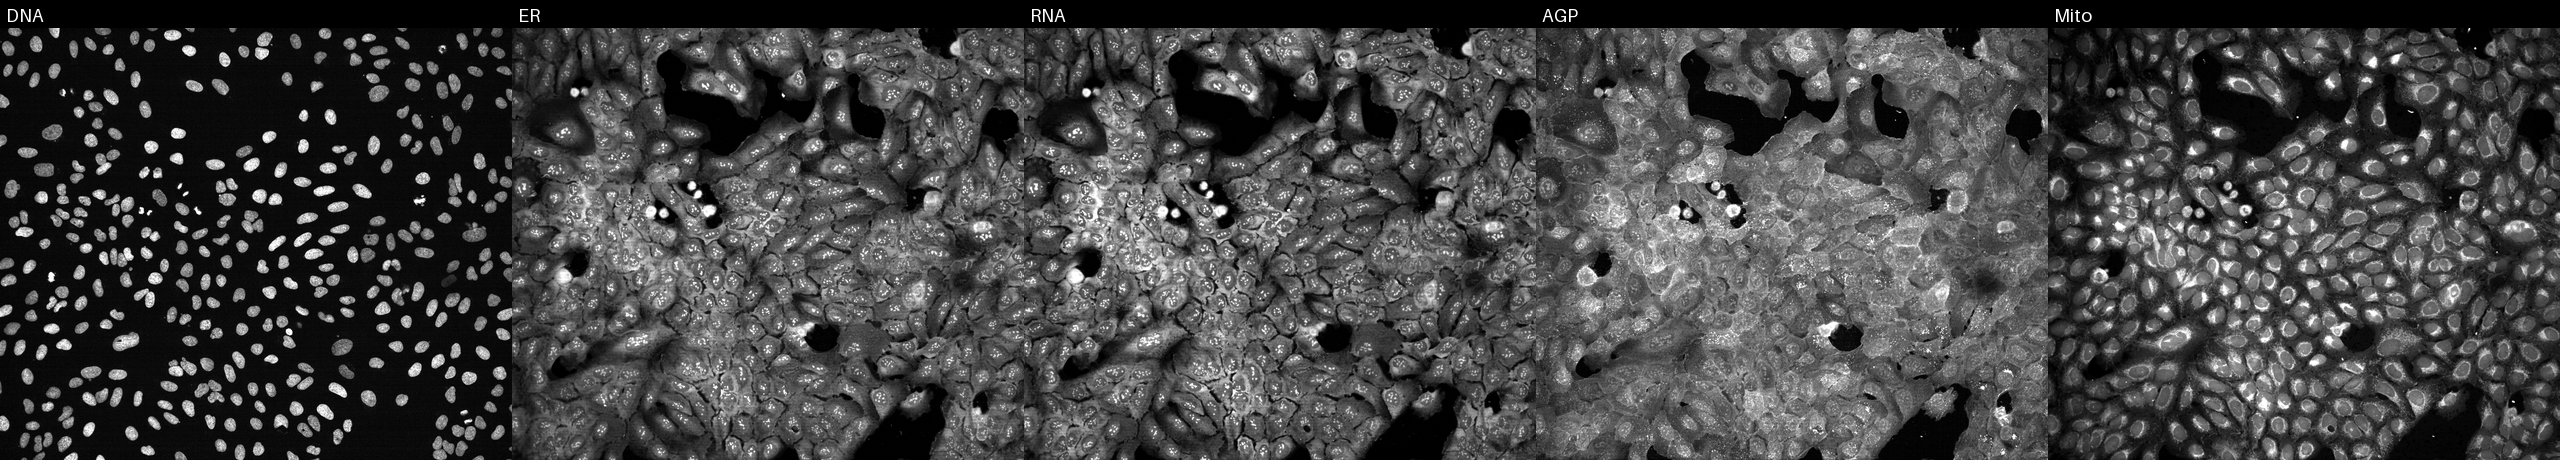
This image strip shows the five Cell Painting channels for a single field of U2OS cells with SLC9A9 knocked out by CRISPR. Channels (left→right): DNA, ER, RNA, AGP, and Mito. Source 13, plate CP-CC9-R5-01, well C15.